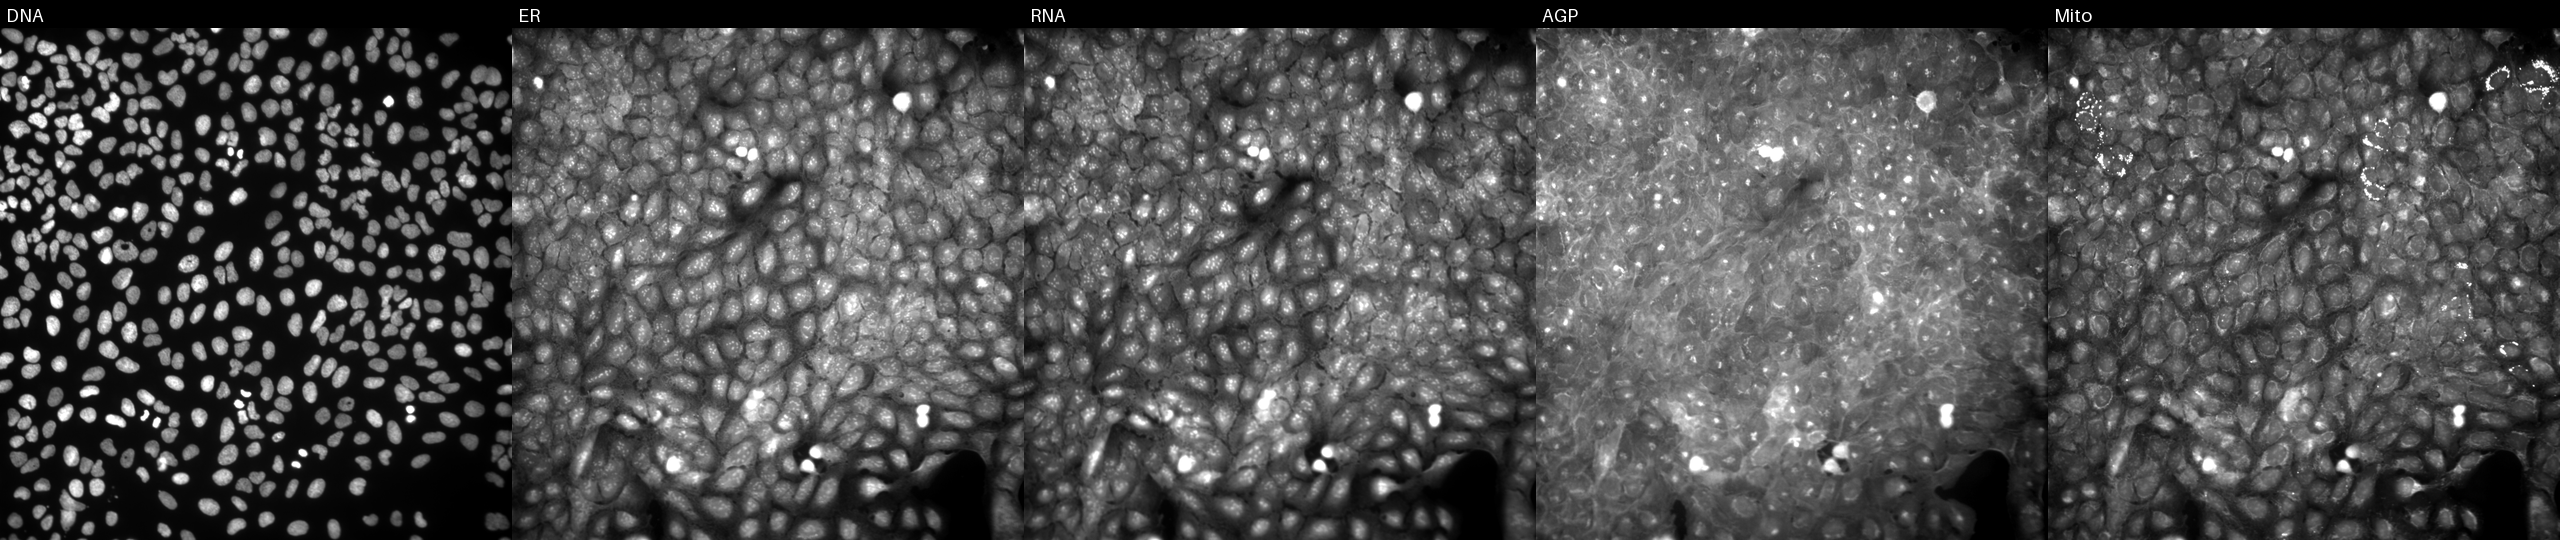
High-content fluorescence microscopy (Cell Painting). Cell line: U2OS. Perturbation: exposed to a small-molecule compound (InChIKey YNSXGMVLWFMRQN-UHFFFAOYSA-N) [SMILES: Cc1ccc(NC(=O)c2cc(S(=O)(=O)N3CCCCC3)cs2)cc1]. From left to right: DNA, ER, RNA, AGP, and Mito. Source 9, plate GR00003382, well Y30.